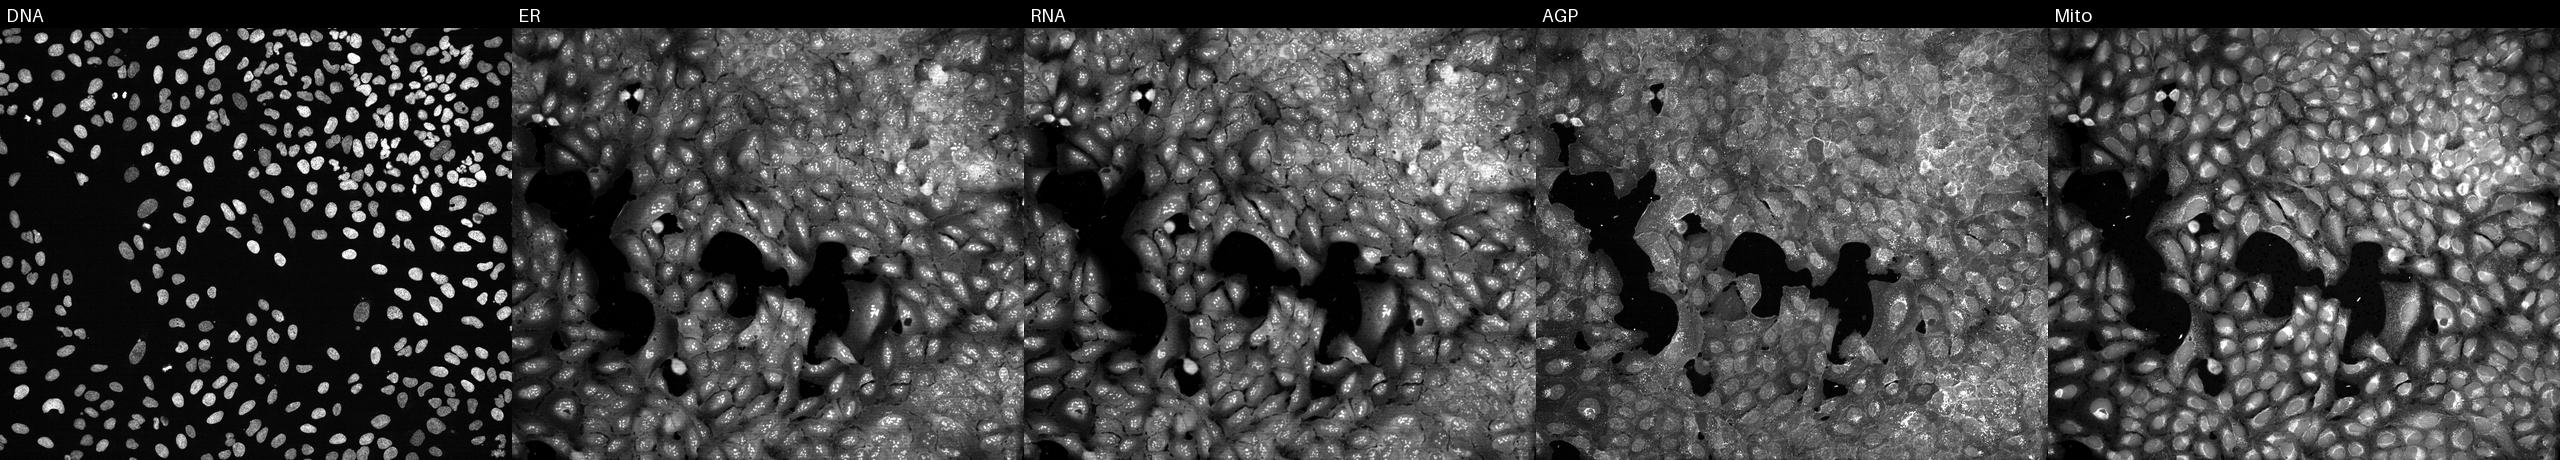
U2OS cells, Cell Painting assay, CRISPR-edited to disrupt DAB2 (JUMP id JCP2022_801667). Channels (left→right): DNA, ER, RNA, AGP, and Mito. Each panel is percentile-stretched 16-bit fluorescence.